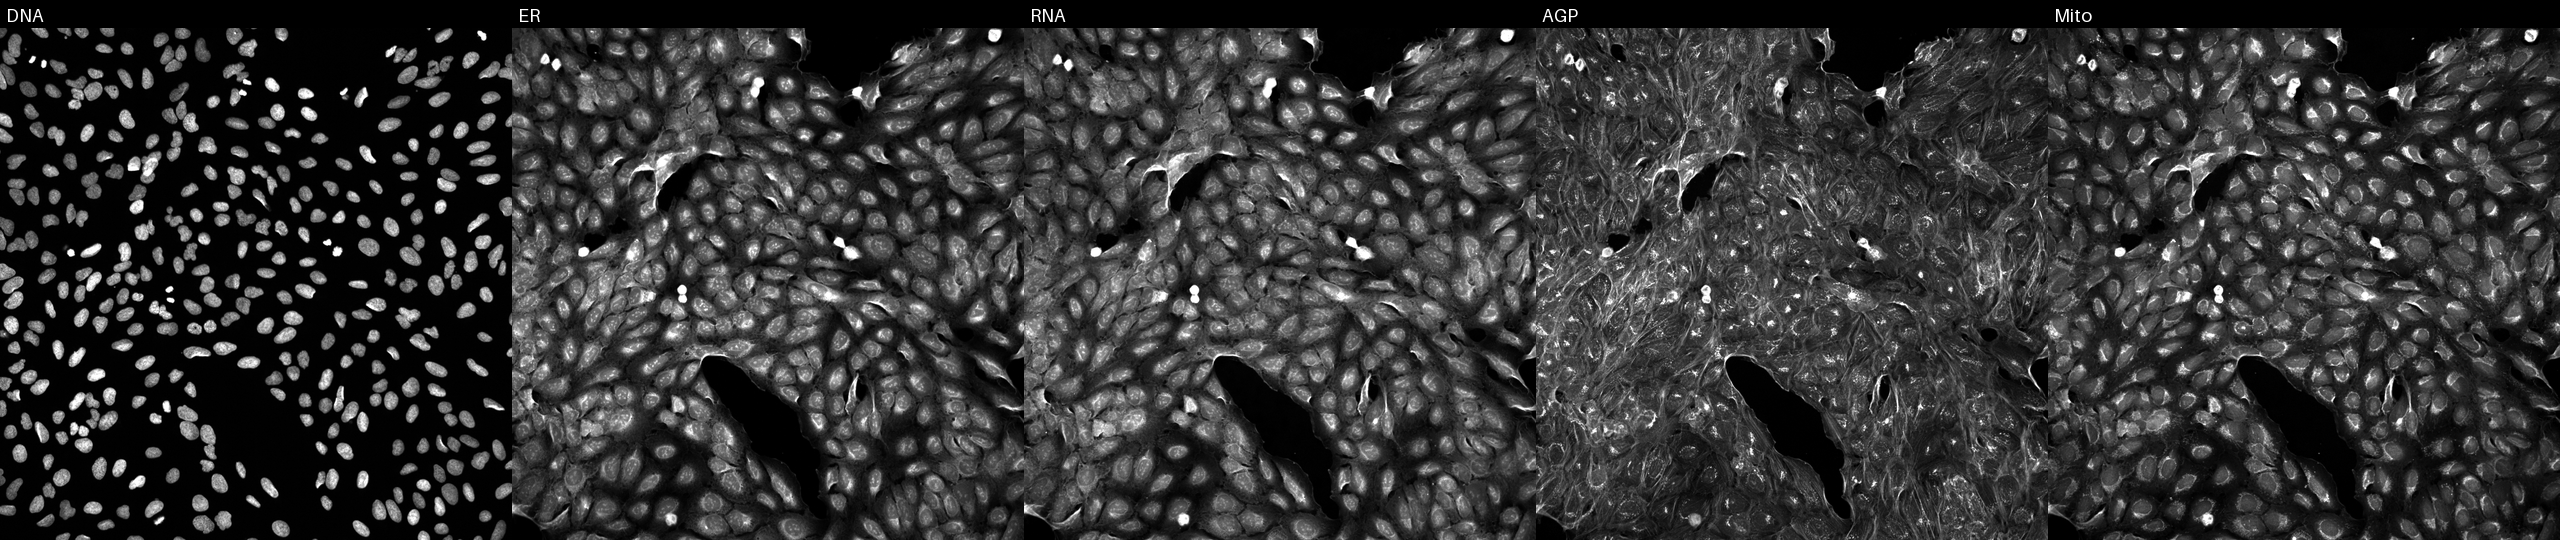
U2OS cells, Cell Painting assay, perturbed with a small-molecule compound. Channels (left→right): DNA (nuclei); ER (endoplasmic reticulum); RNA (nucleoli and cytoplasmic RNA); AGP (actin cytoskeleton, Golgi, and plasma membrane); Mito (mitochondria). Each panel is percentile-stretched 16-bit fluorescence. Source 5, plate APTJUM105, well N03.